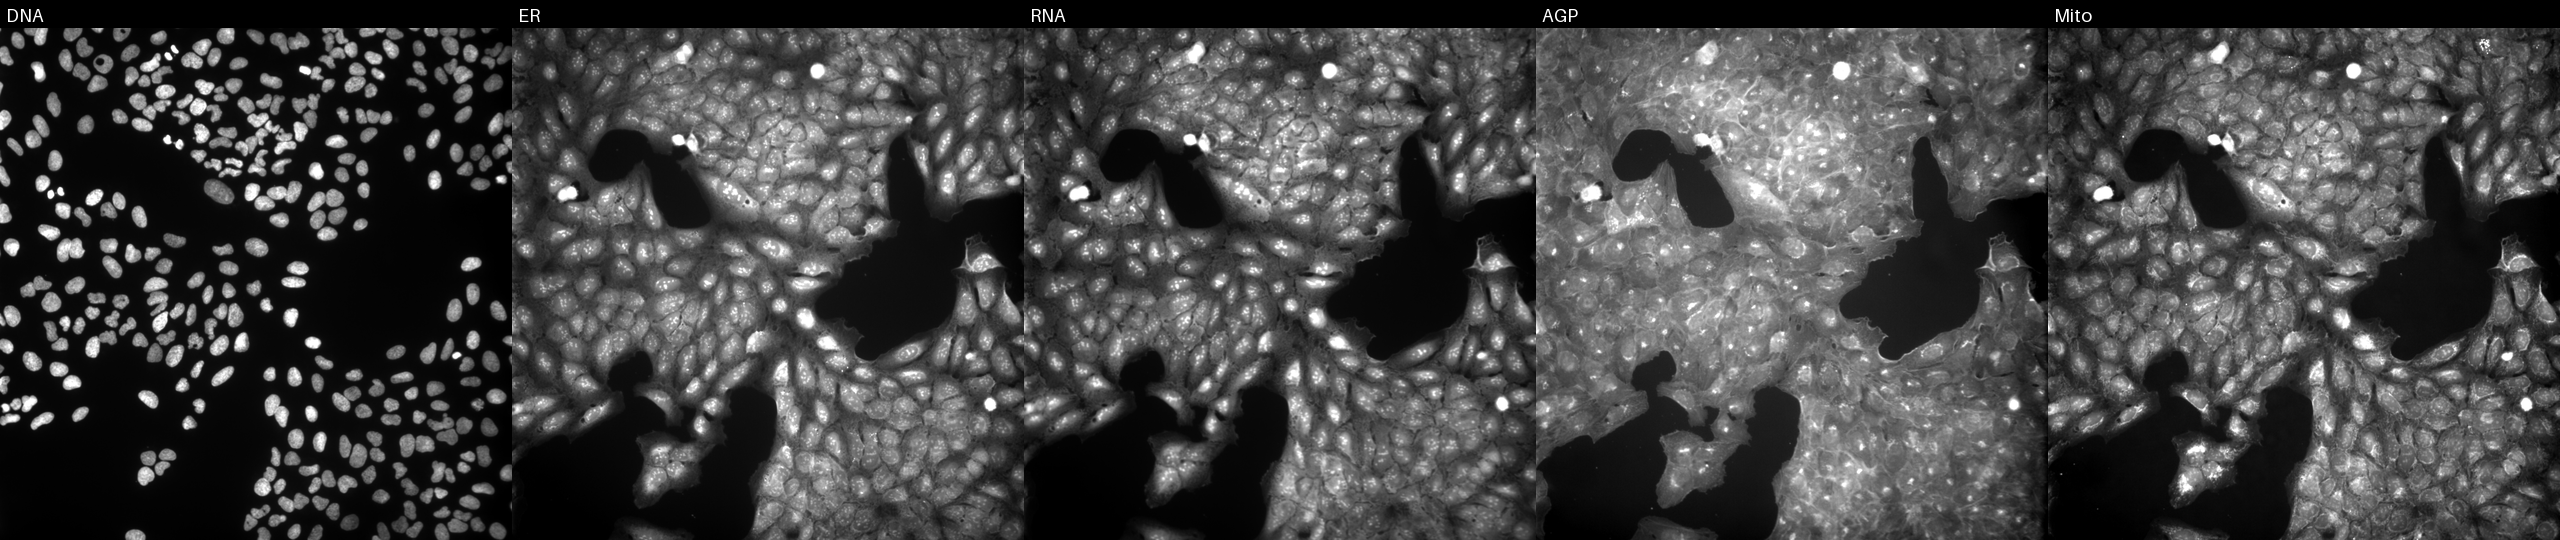
Five-channel Cell Painting image of U2OS cells treated with DMSO vehicle only (negative control). From left to right: DNA (nuclei); ER (endoplasmic reticulum); RNA (nucleoli and cytoplasmic RNA); AGP (actin cytoskeleton, Golgi, and plasma membrane); Mito (mitochondria).